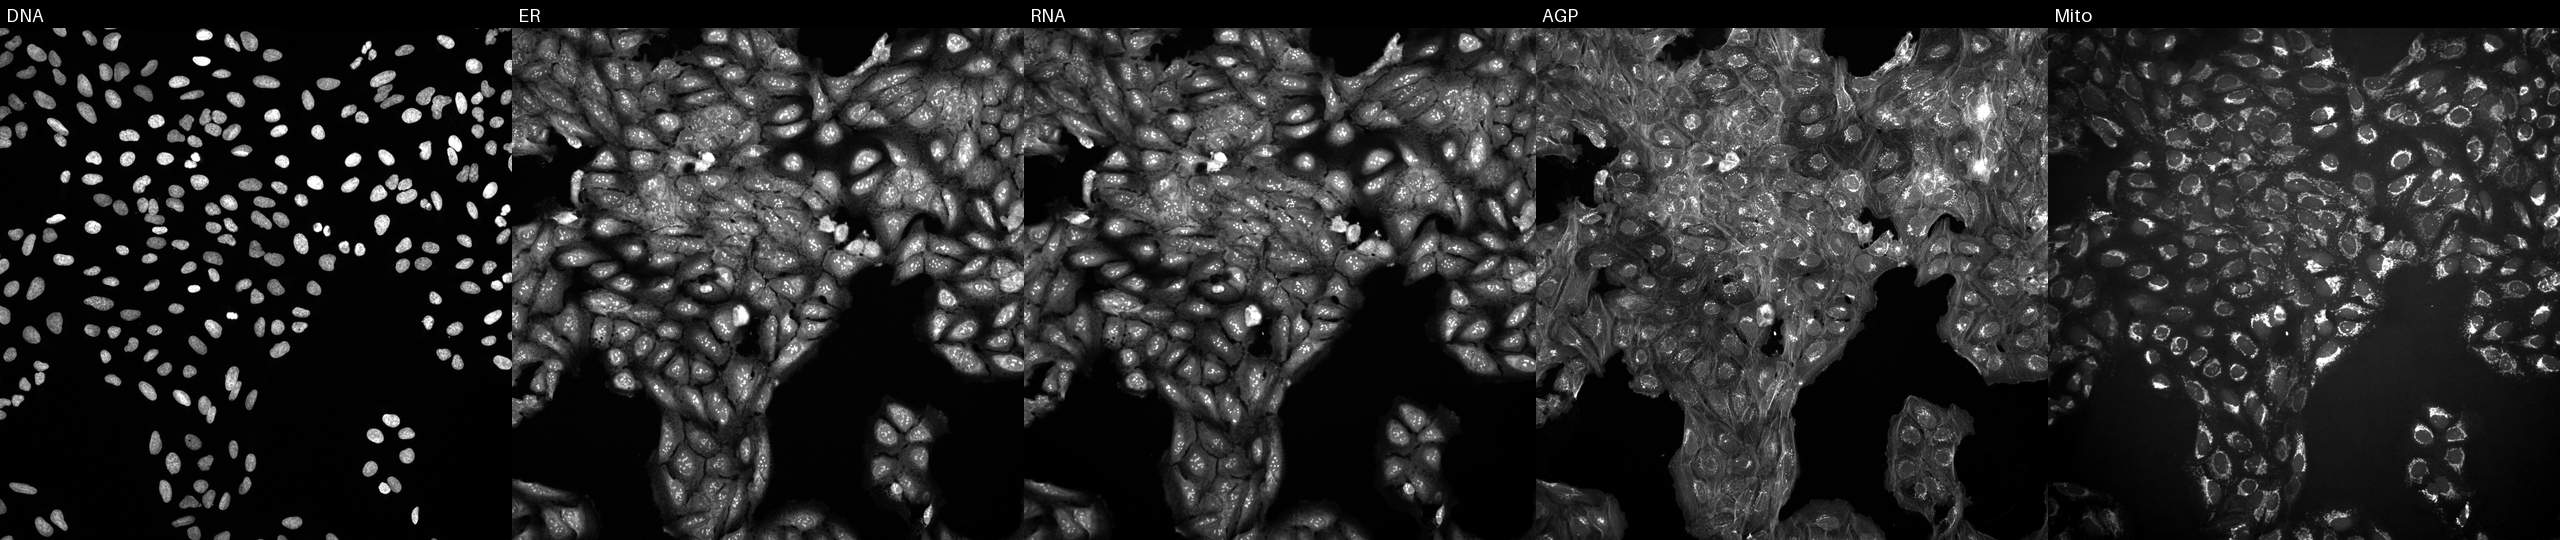
U2OS cells, Cell Painting assay, exposed to a small-molecule compound (InChIKey TUERPSDUQPNNLZ-UHFFFAOYSA-N) (JUMP id JCP2022_086730). Channels (left→right): DNA, ER, RNA, AGP, and Mito. Each panel is percentile-stretched 16-bit fluorescence. Source 10, plate Dest210531-152149, well E03.